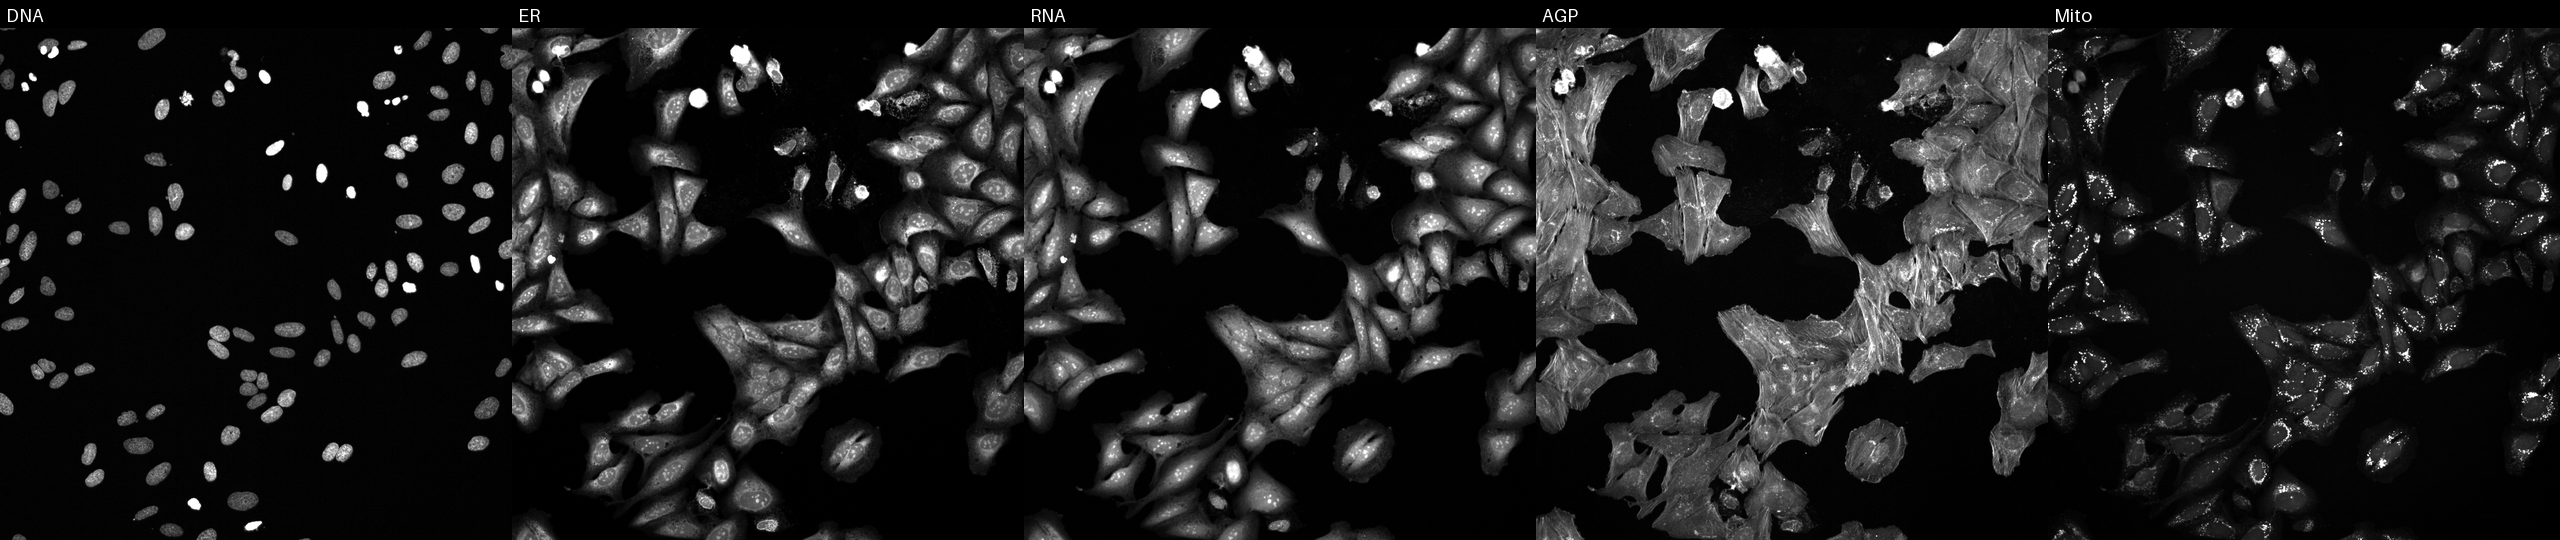
This image strip shows the five Cell Painting channels for a single field of U2OS cells treated with a small-molecule compound. From left to right: Hoechst 33342, concanavalin A, SYTO 14, phalloidin and WGA, MitoTracker.